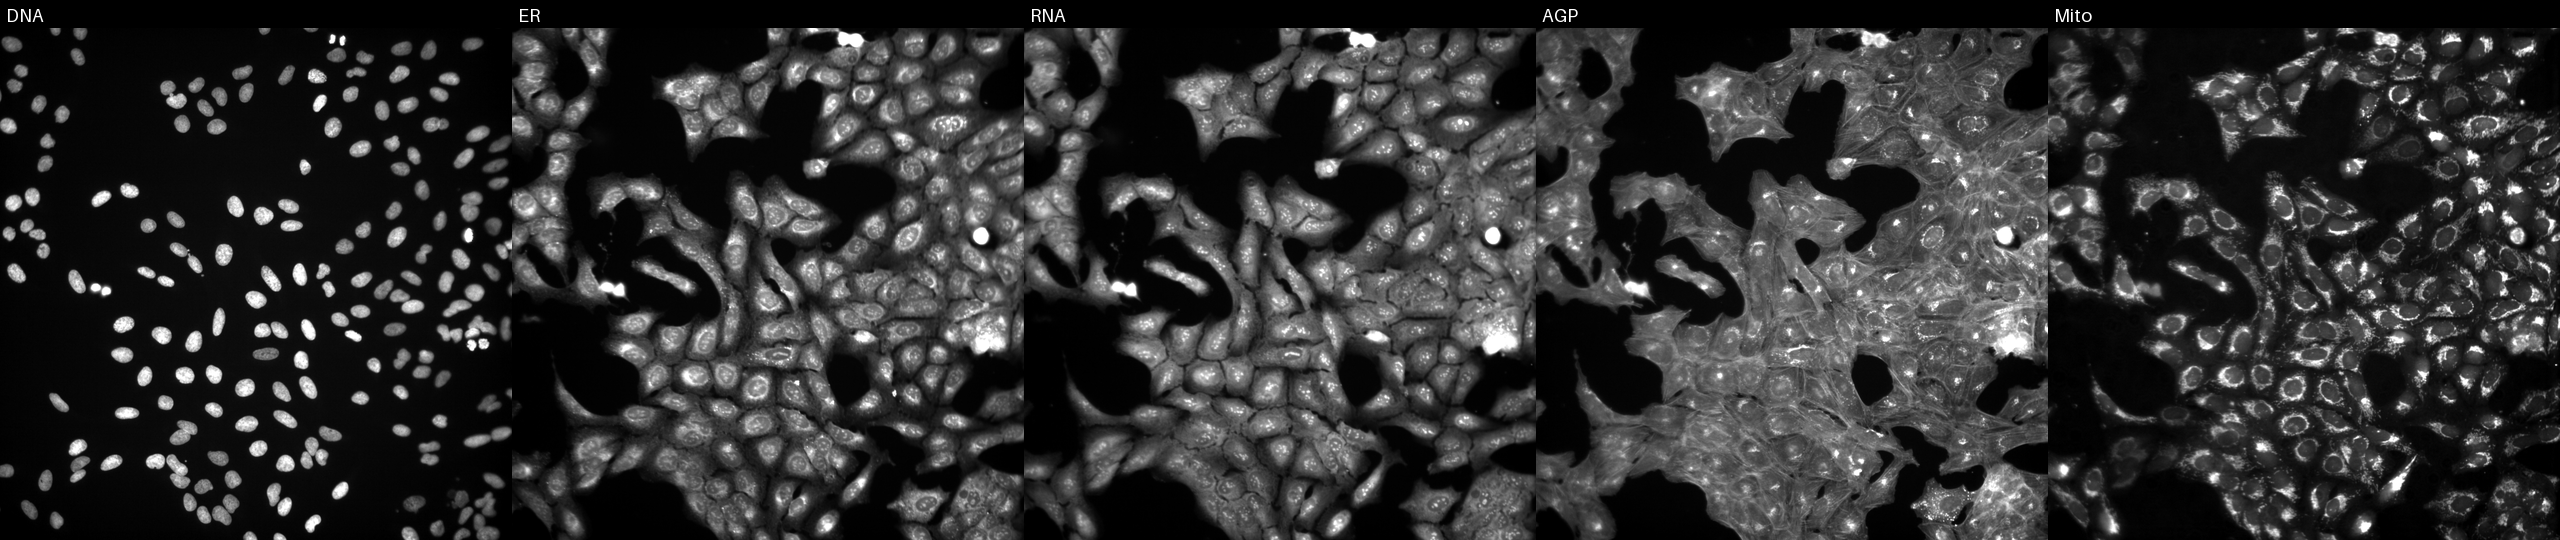
Five-channel Cell Painting image of U2OS cells treated with aloxistatin (positive-control compound) (JUMP id JCP2022_085227). From left to right: Hoechst 33342, concanavalin A, SYTO 14, phalloidin and WGA, MitoTracker.